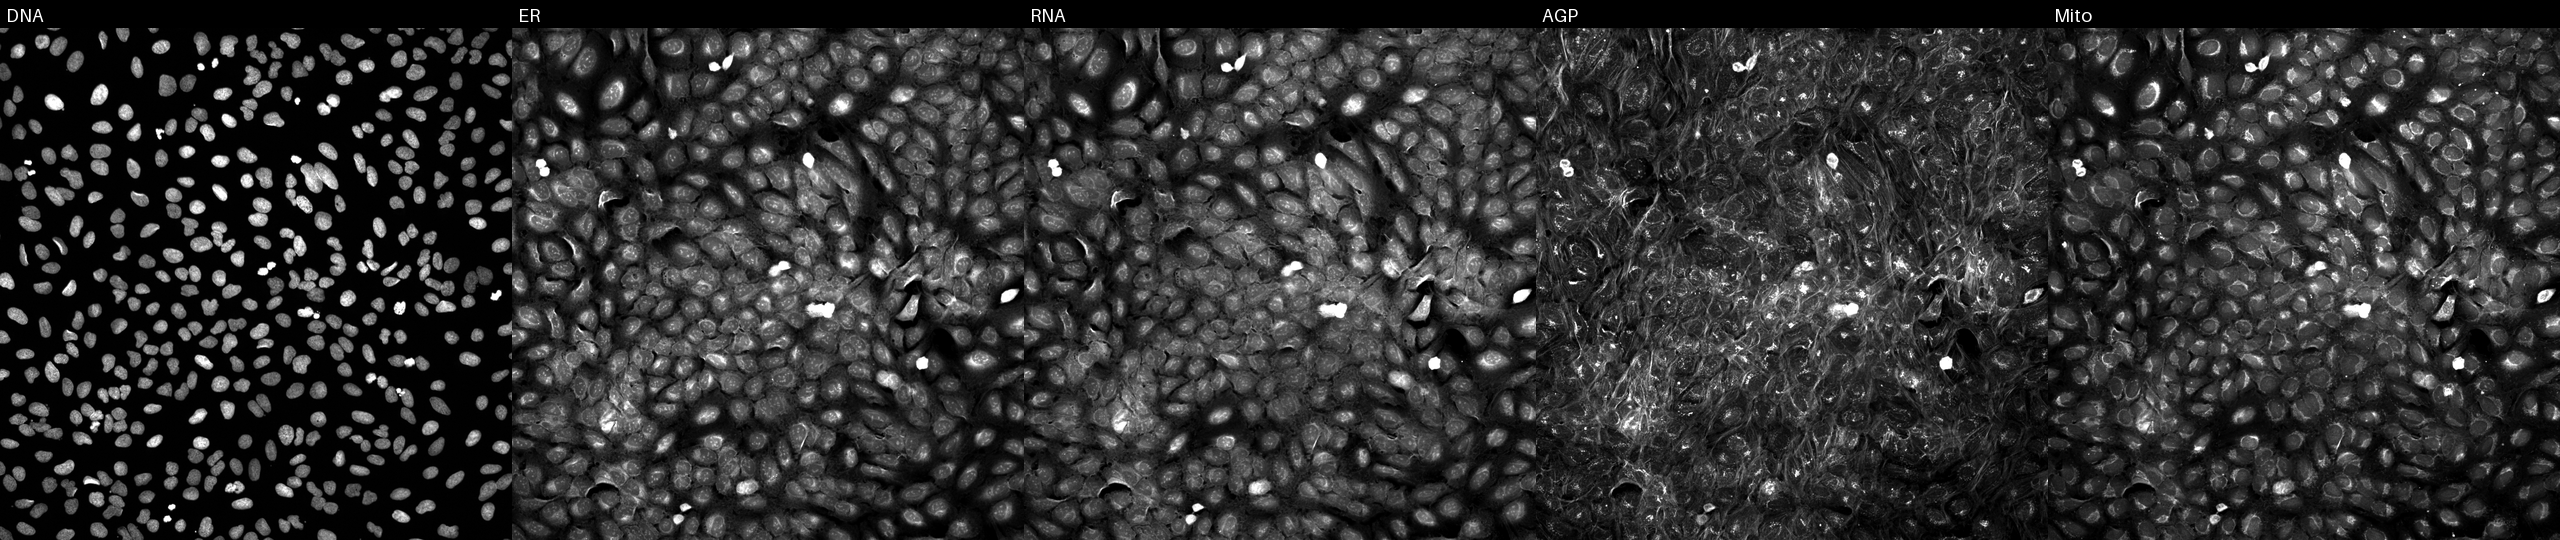
High-content fluorescence microscopy (Cell Painting). Cell line: U2OS. Perturbation: perturbed with a small-molecule compound [SMILES: O=C(c1ccc(=O)[nH]n1)N1CCCC1CCc1ccccc1]. Panels show, left to right, DNA, ER, RNA, AGP, and Mito. Source 5, plate APTJUM106, well N05.